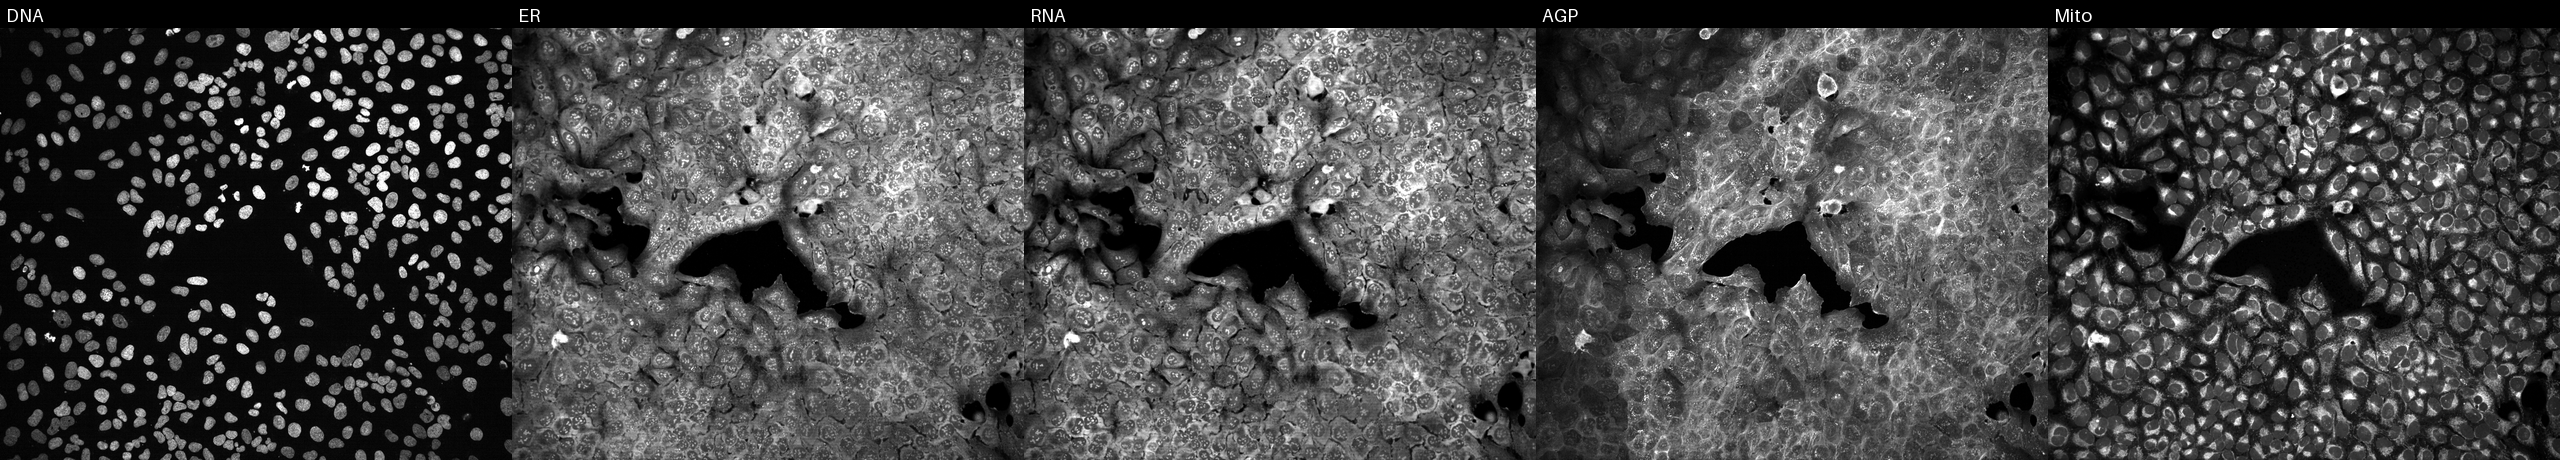
U2OS cells, Cell Painting assay, CRISPR-edited to disrupt CTSH (JUMP id JCP2022_801574). Channels (left→right): DNA, ER, RNA, AGP, and Mito. Each panel is percentile-stretched 16-bit fluorescence. Source 13, plate CP-CC9-R6-19, well O22.